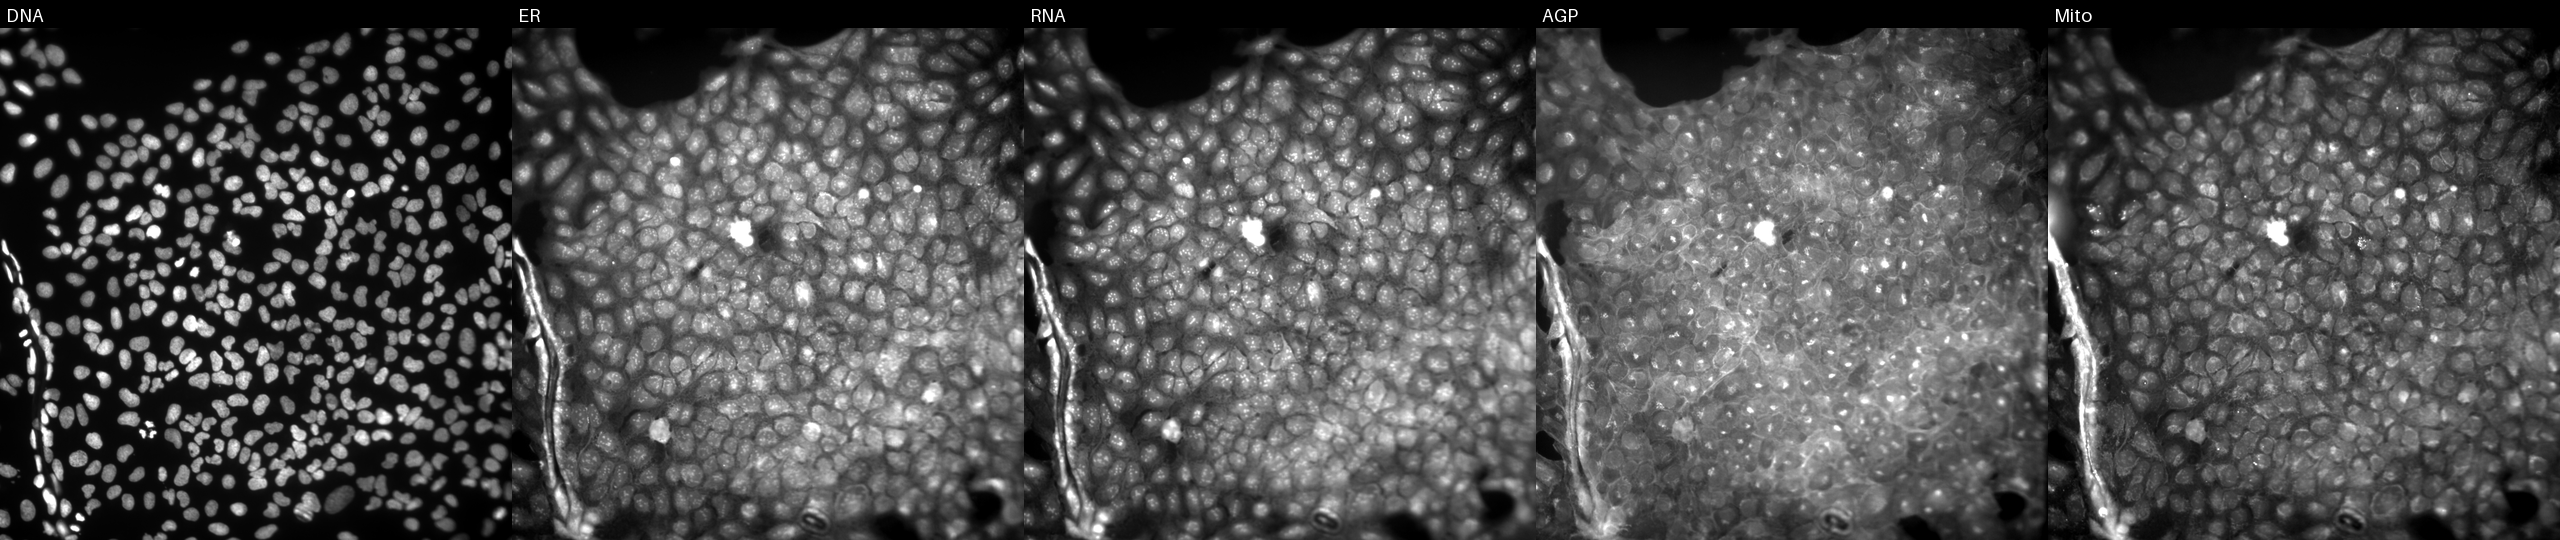
High-content fluorescence microscopy (Cell Painting). Cell line: U2OS. Perturbation: treated with a small-molecule compound (InChIKey WYOAJTDSENSNDV-UHFFFAOYSA-N) [SMILES: CCC(=O)Nc1cccc(-c2cn3ccccc3n2)c1] (JUMP id JCP2022_102038). Panels show, left to right, DNA (nuclei); ER (endoplasmic reticulum); RNA (nucleoli and cytoplasmic RNA); AGP (actin cytoskeleton, Golgi, and plasma membrane); Mito (mitochondria).